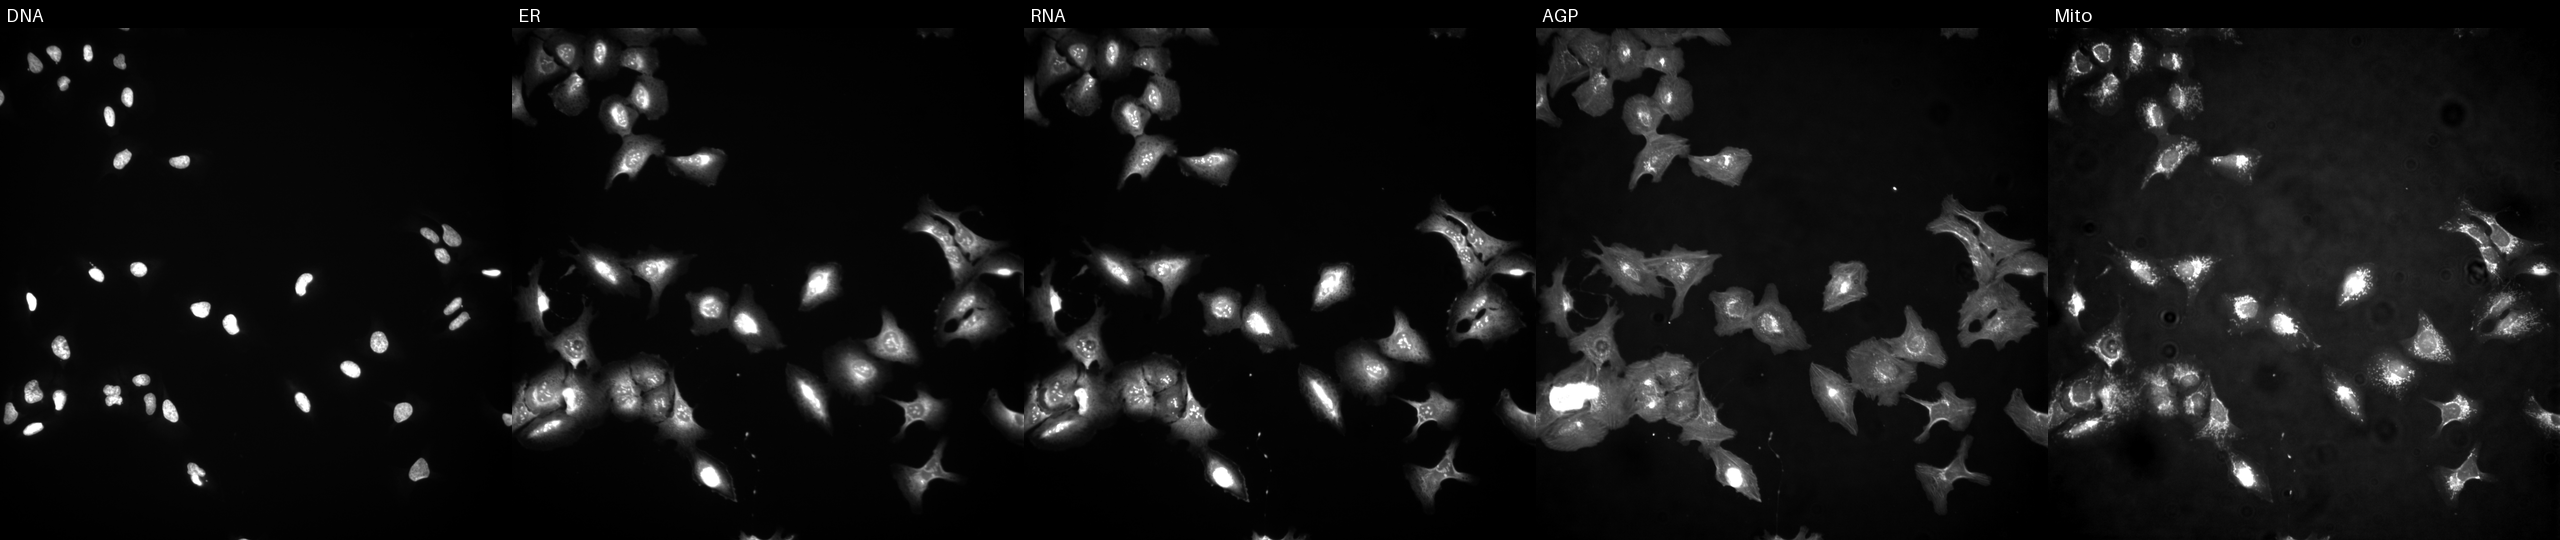
JUMP Cell Painting — ORF plate. U2OS cells transduced with an ORF construct for AP2A2 (JUMP id JCP2022_905408). Panels show, left to right, DNA (nuclei); ER (endoplasmic reticulum); RNA (nucleoli and cytoplasmic RNA); AGP (actin cytoskeleton, Golgi, and plasma membrane); Mito (mitochondria). Source 4, plate BR00124784, well K17.